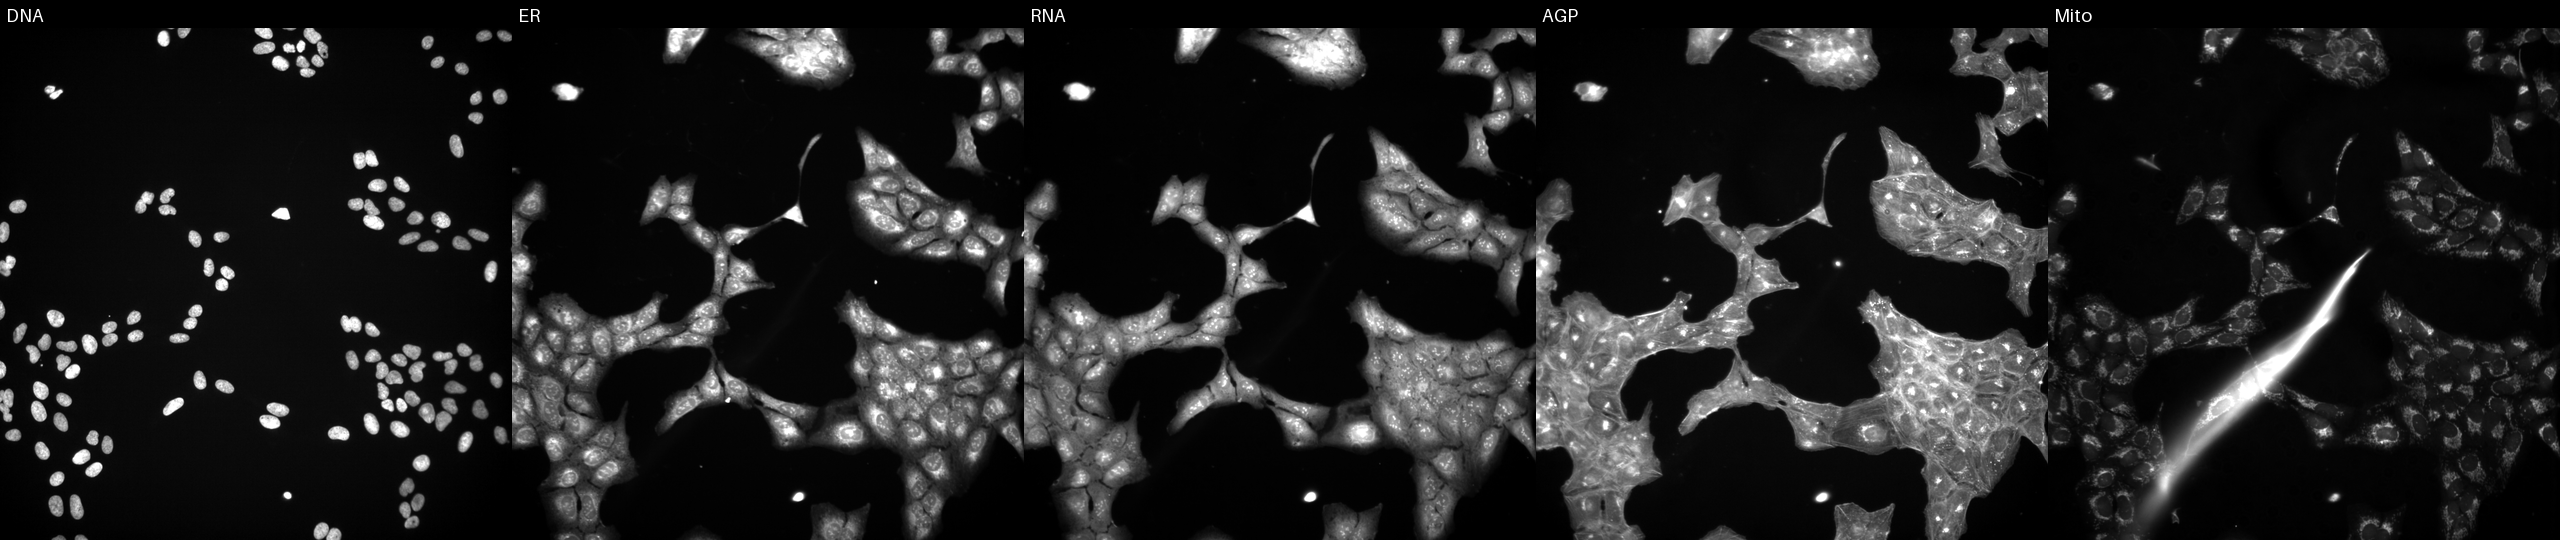
JUMP Cell Painting — TARGET2 plate. U2OS cells perturbed with a small-molecule compound [SMILES: CN(C)C(=O)C(CCN1CCC(O)(c2ccc(Cl)cc2)CC1)(c1ccccc1)c1ccccc1]. The five panels, left to right, show Hoechst 33342, concanavalin A, SYTO 14, phalloidin and WGA, MitoTracker. Source 3, plate JCPQC053, well L24.